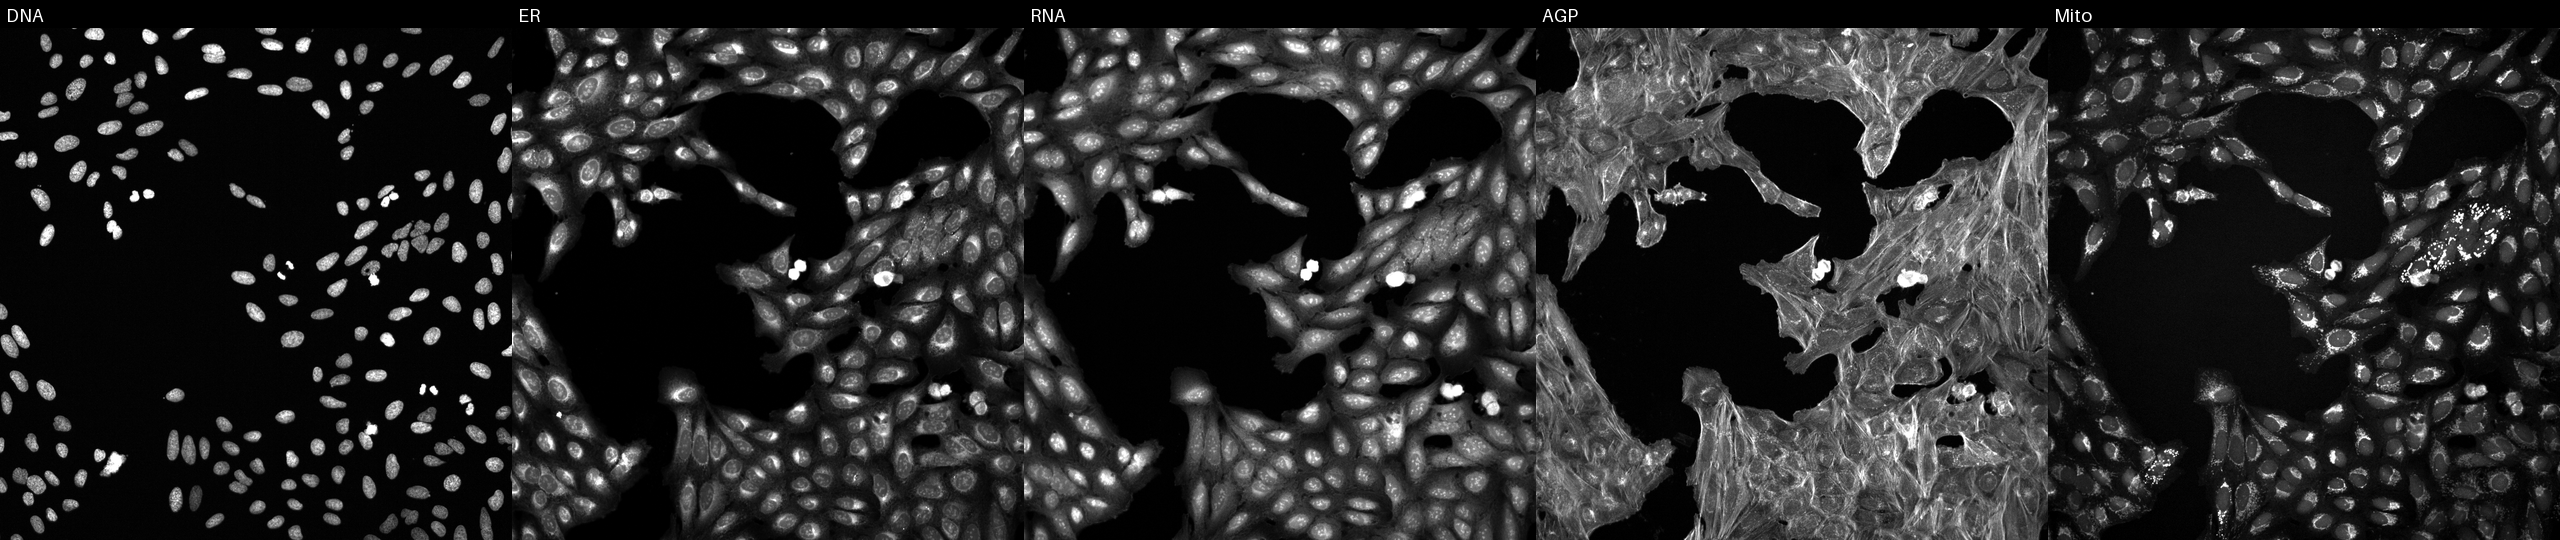
Five-channel Cell Painting image of U2OS cells exposed to a small-molecule compound (InChIKey XOKHREMKWZNBKX-UHFFFAOYSA-N). From left to right: DNA (nuclei); ER (endoplasmic reticulum); RNA (nucleoli and cytoplasmic RNA); AGP (actin cytoskeleton, Golgi, and plasma membrane); Mito (mitochondria).